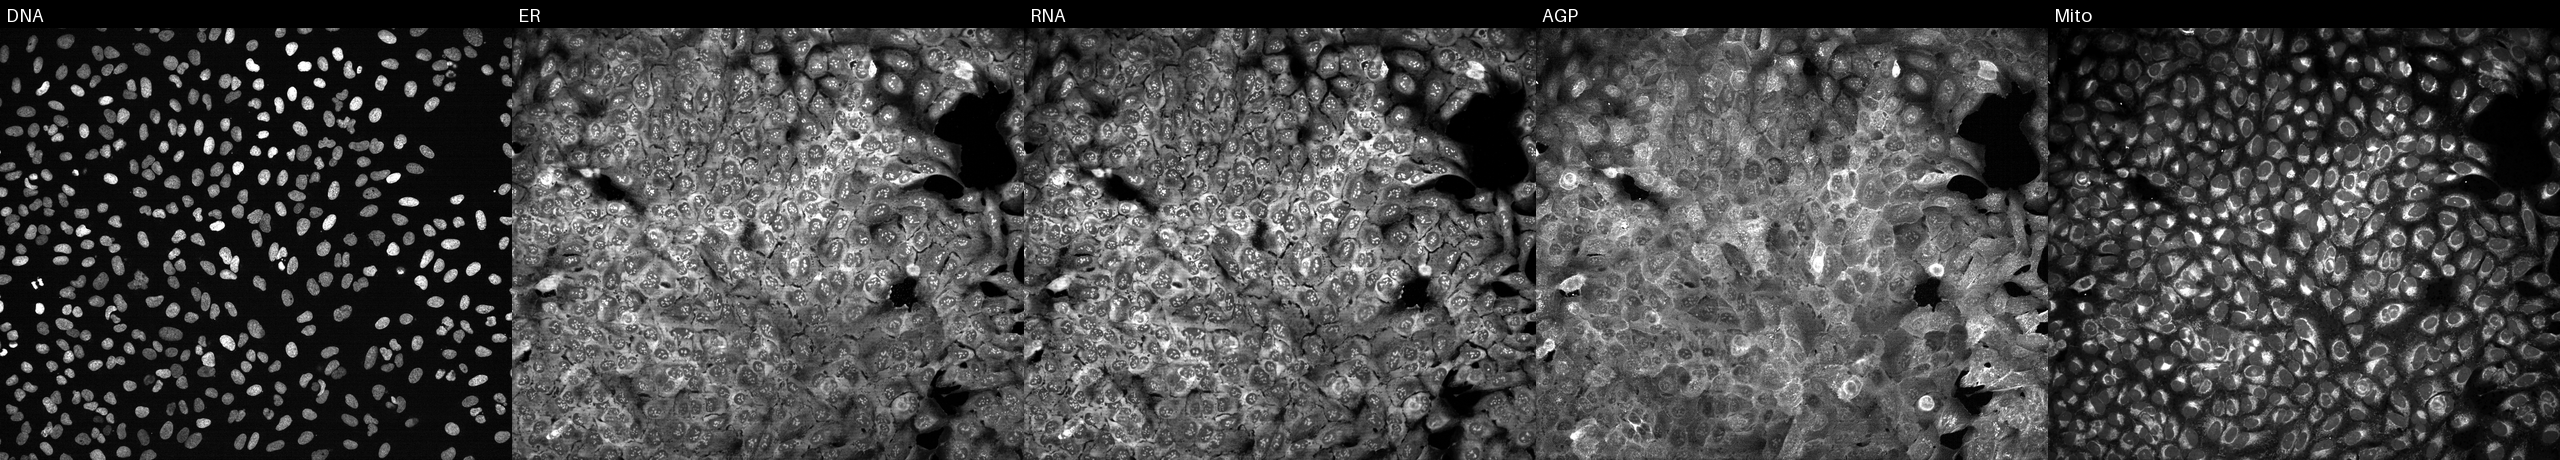
U2OS cells, Cell Painting assay, following CRISPR knockout of ARG2 (JUMP id JCP2022_800561). The five panels, left to right, show Hoechst 33342, concanavalin A, SYTO 14, phalloidin and WGA, MitoTracker. Each panel is percentile-stretched 16-bit fluorescence.